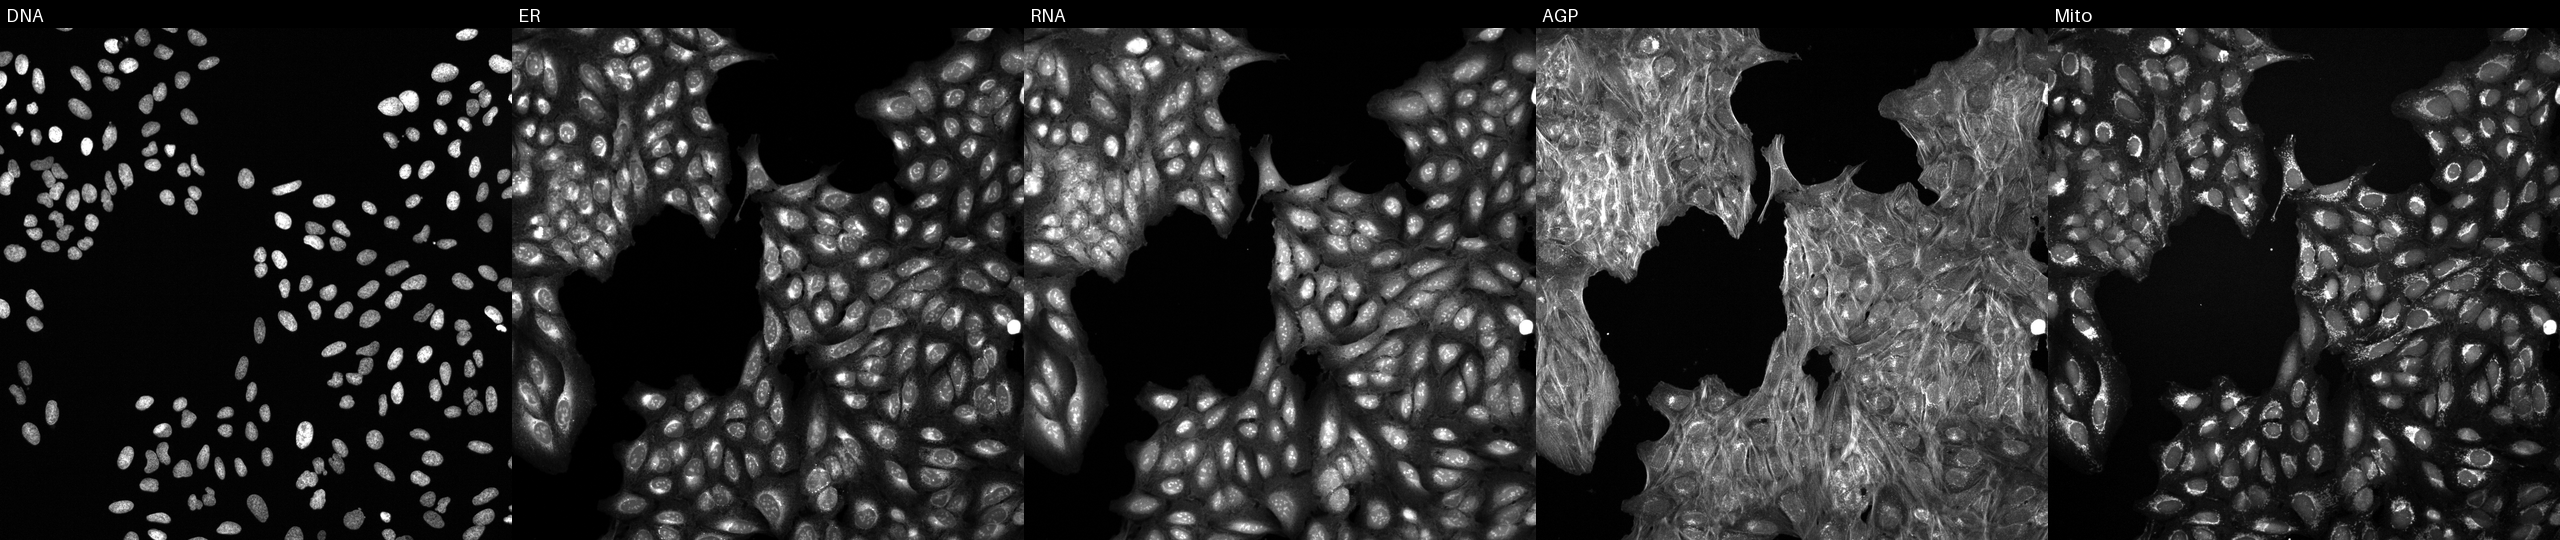
Channels (left→right): Hoechst 33342, concanavalin A, SYTO 14, phalloidin and WGA, MitoTracker. U2OS osteosarcoma cells treated with a small-molecule compound (InChIKey ZJVFLBOZORBYFE-UHFFFAOYSA-N) [SMILES: CC(C)C(=O)c1c(C(C)C)nn2ccccc12] (JUMP id JCP2022_113779). Cell Painting assay, JUMP-CP dataset.